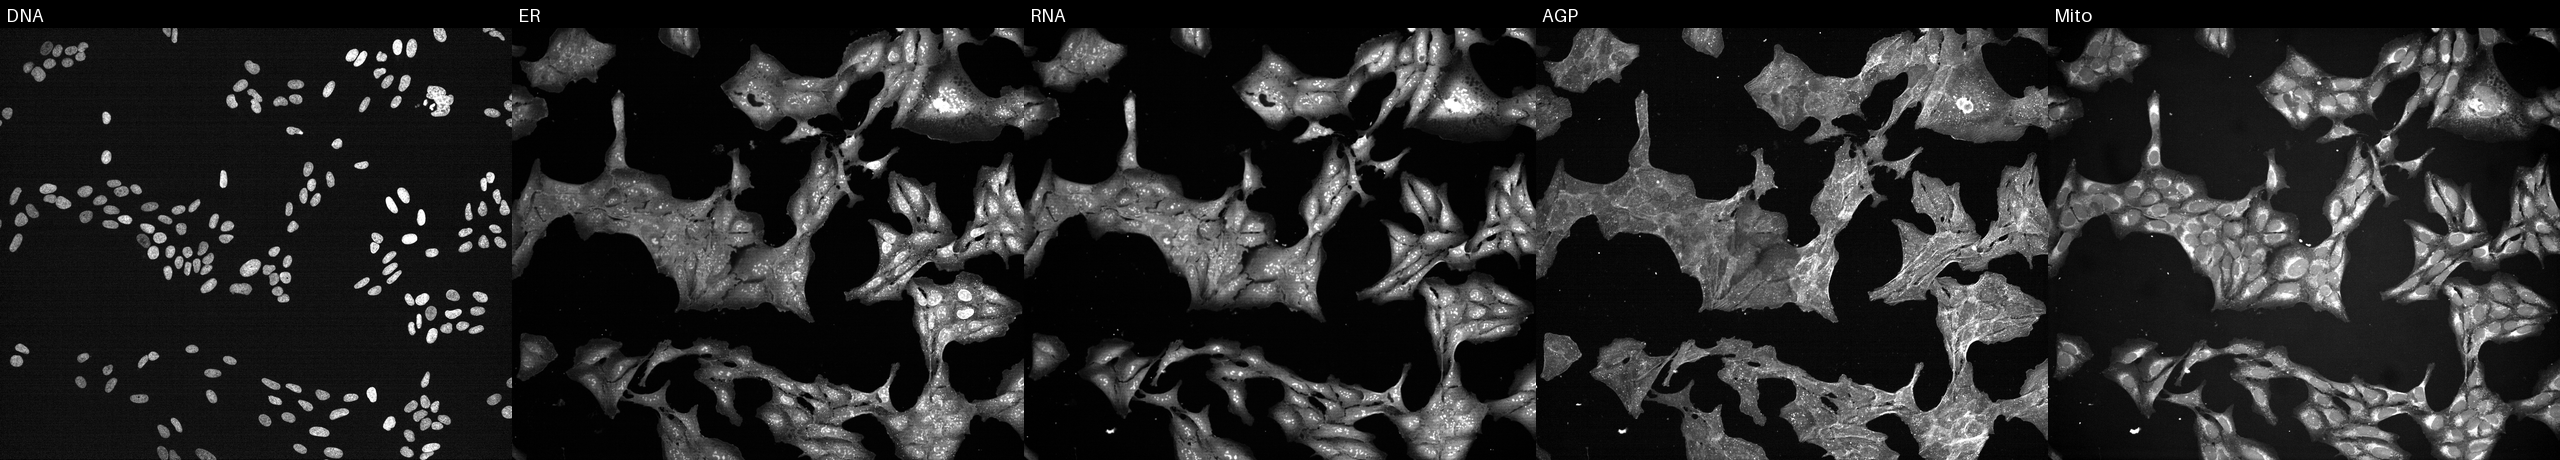
This image strip shows the five Cell Painting channels for a single field of U2OS cells exposed to a small-molecule compound (InChIKey FNHKPVJBJVTLMP-UHFFFAOYSA-N). The five panels, left to right, show Hoechst 33342, concanavalin A, SYTO 14, phalloidin and WGA, MitoTracker.